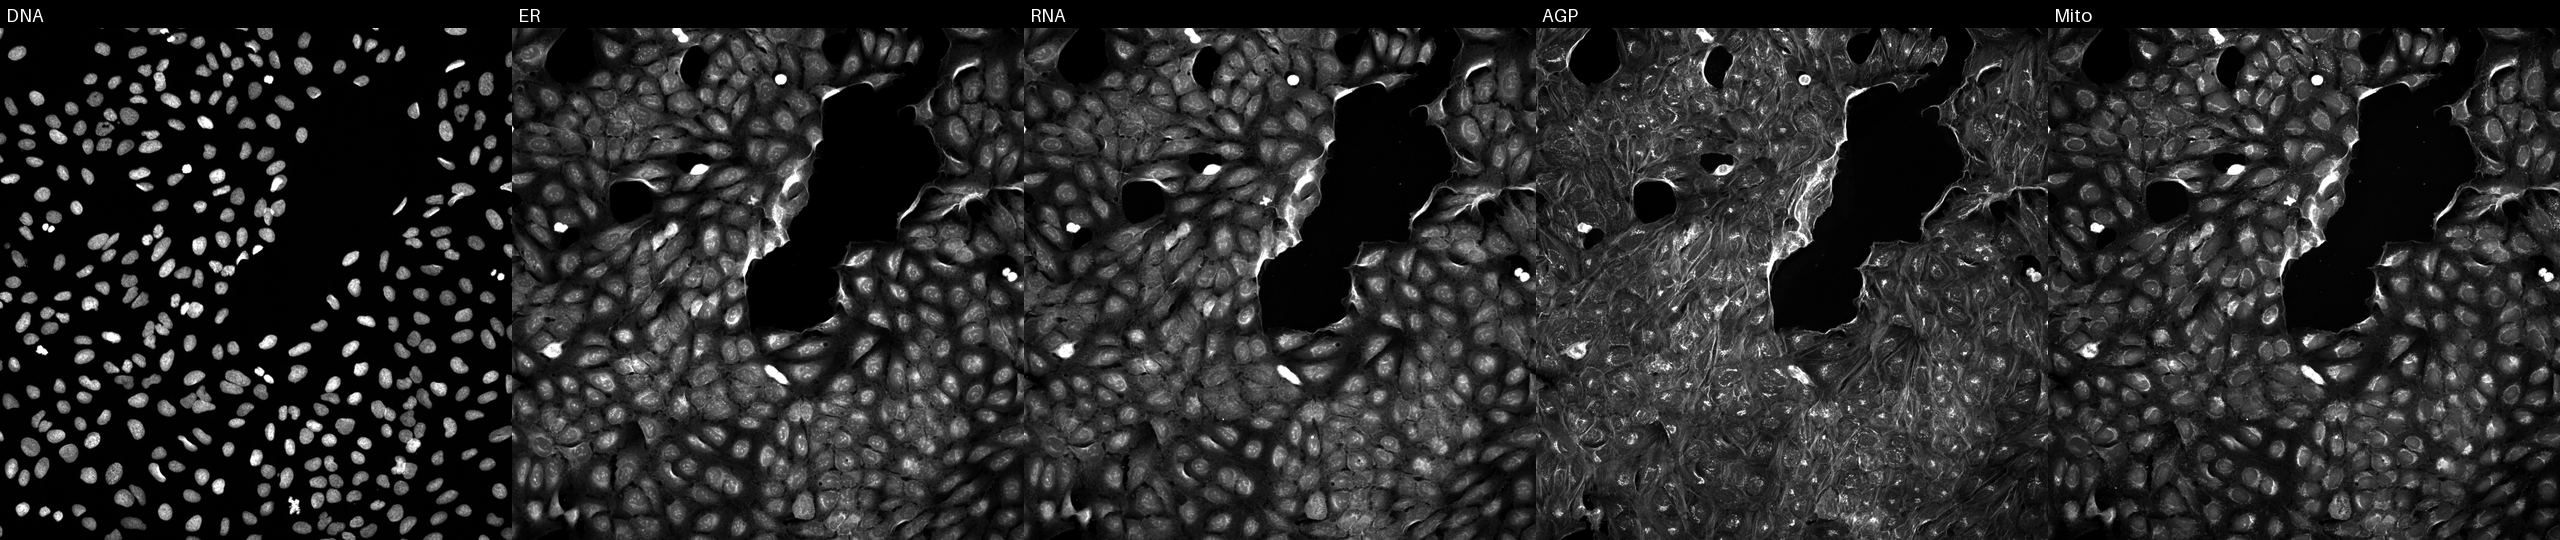
U2OS cells, Cell Painting assay, exposed to a small-molecule compound (JUMP id JCP2022_029500). From left to right: DNA, ER, RNA, AGP, and Mito. Each panel is percentile-stretched 16-bit fluorescence. Source 5, plate APTJUM106, well J13.